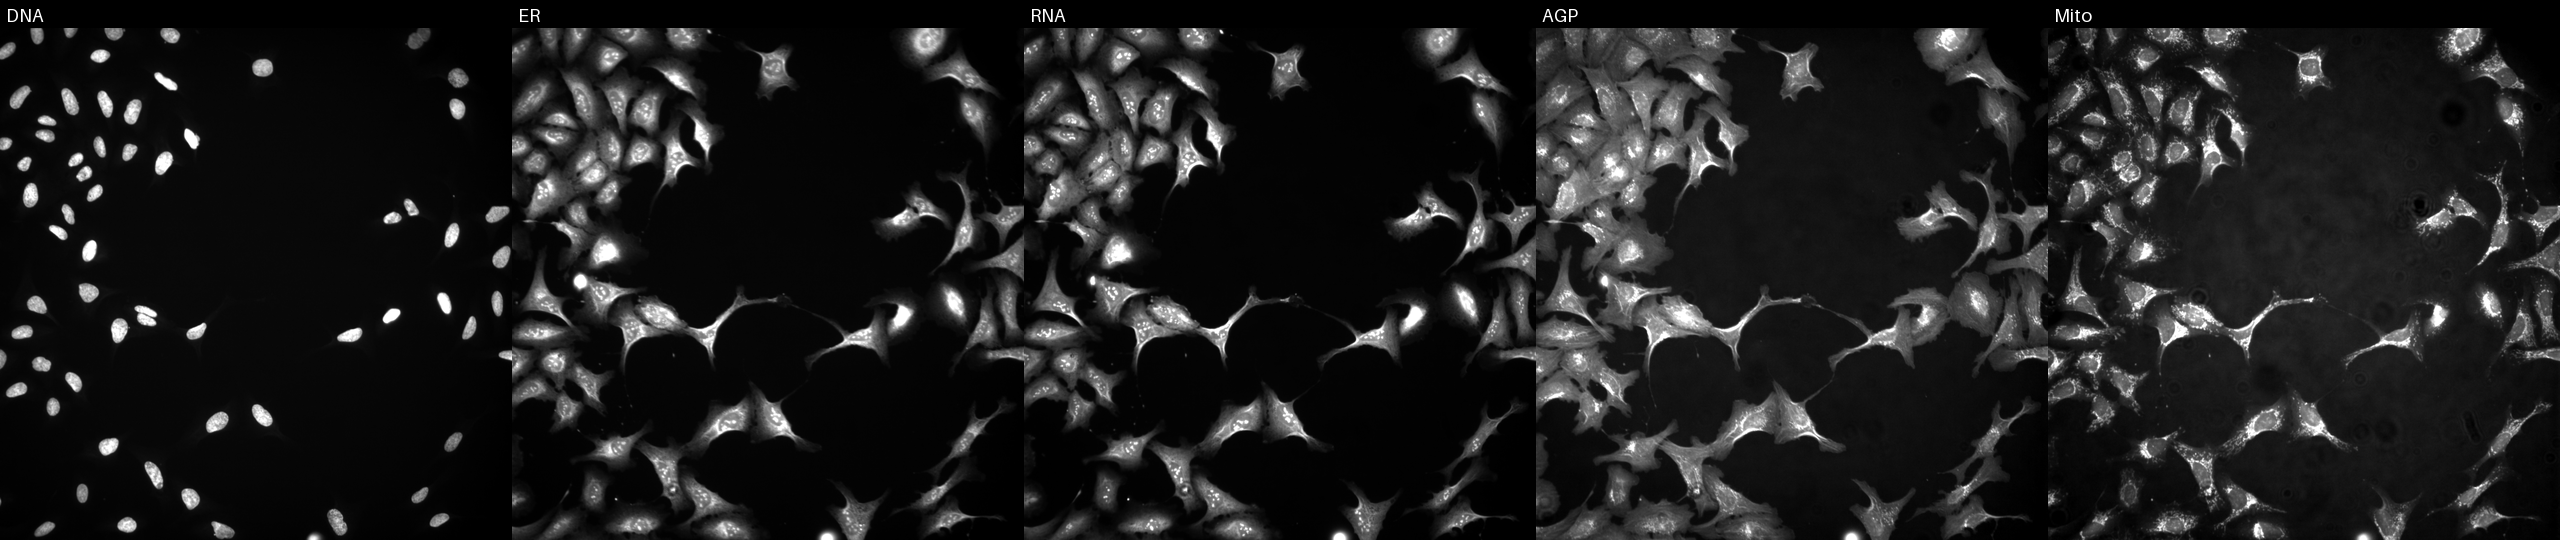
JUMP Cell Painting — ORF plate. U2OS cells overexpressing H4C8 via ORF transduction. The five panels, left to right, show DNA, ER, RNA, AGP, and Mito.